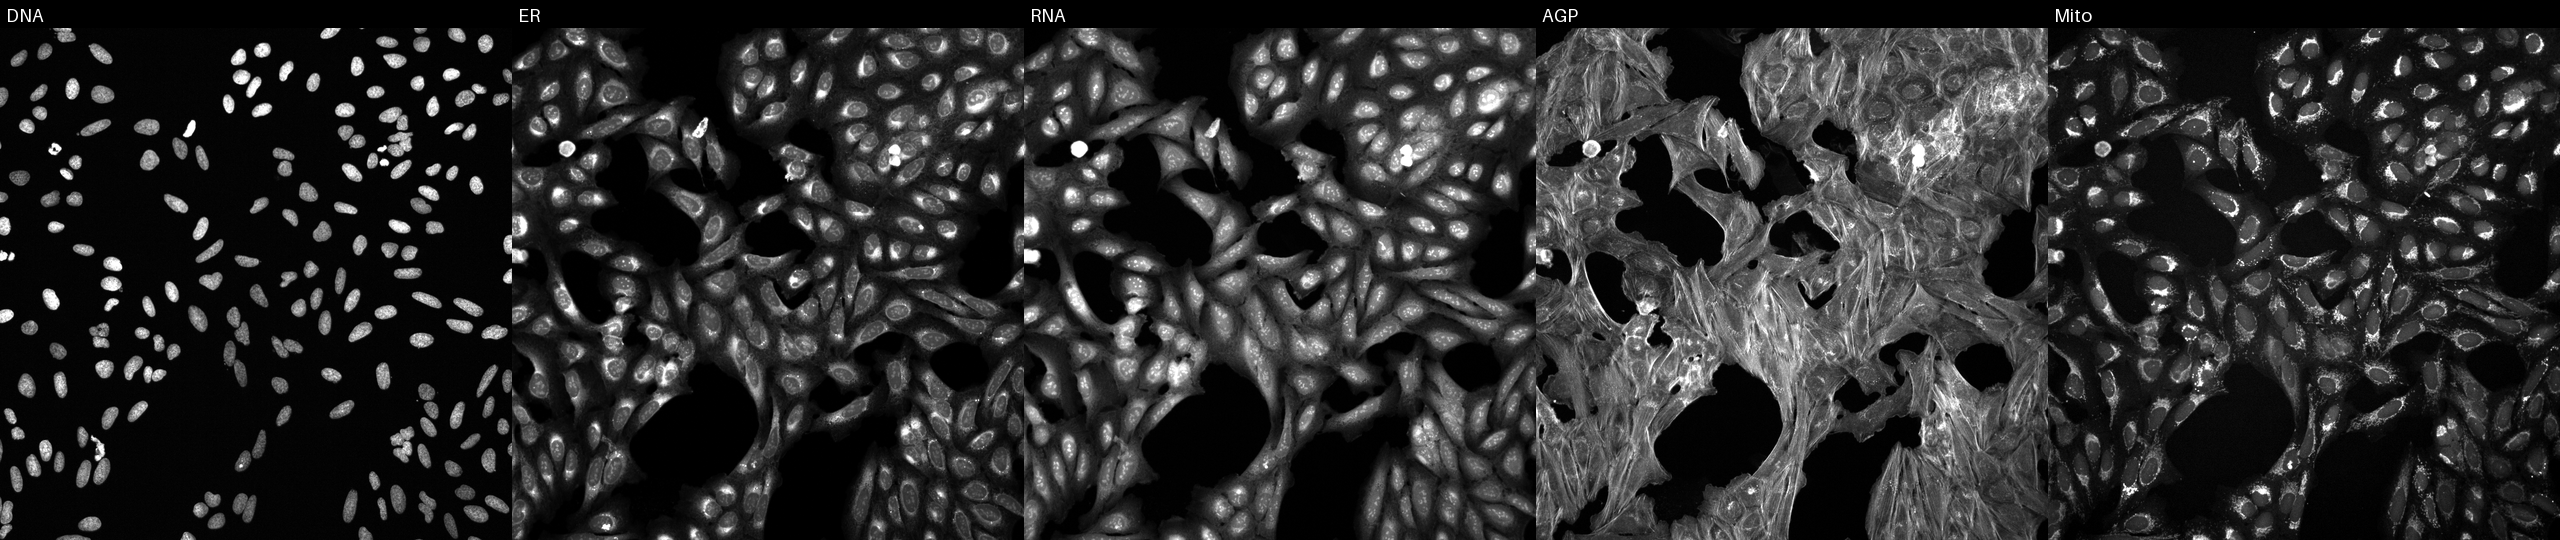
U2OS cells, Cell Painting assay, treated with a small-molecule compound (JUMP id JCP2022_096866). From left to right: DNA (nuclei); ER (endoplasmic reticulum); RNA (nucleoli and cytoplasmic RNA); AGP (actin cytoskeleton, Golgi, and plasma membrane); Mito (mitochondria). Each panel is percentile-stretched 16-bit fluorescence.